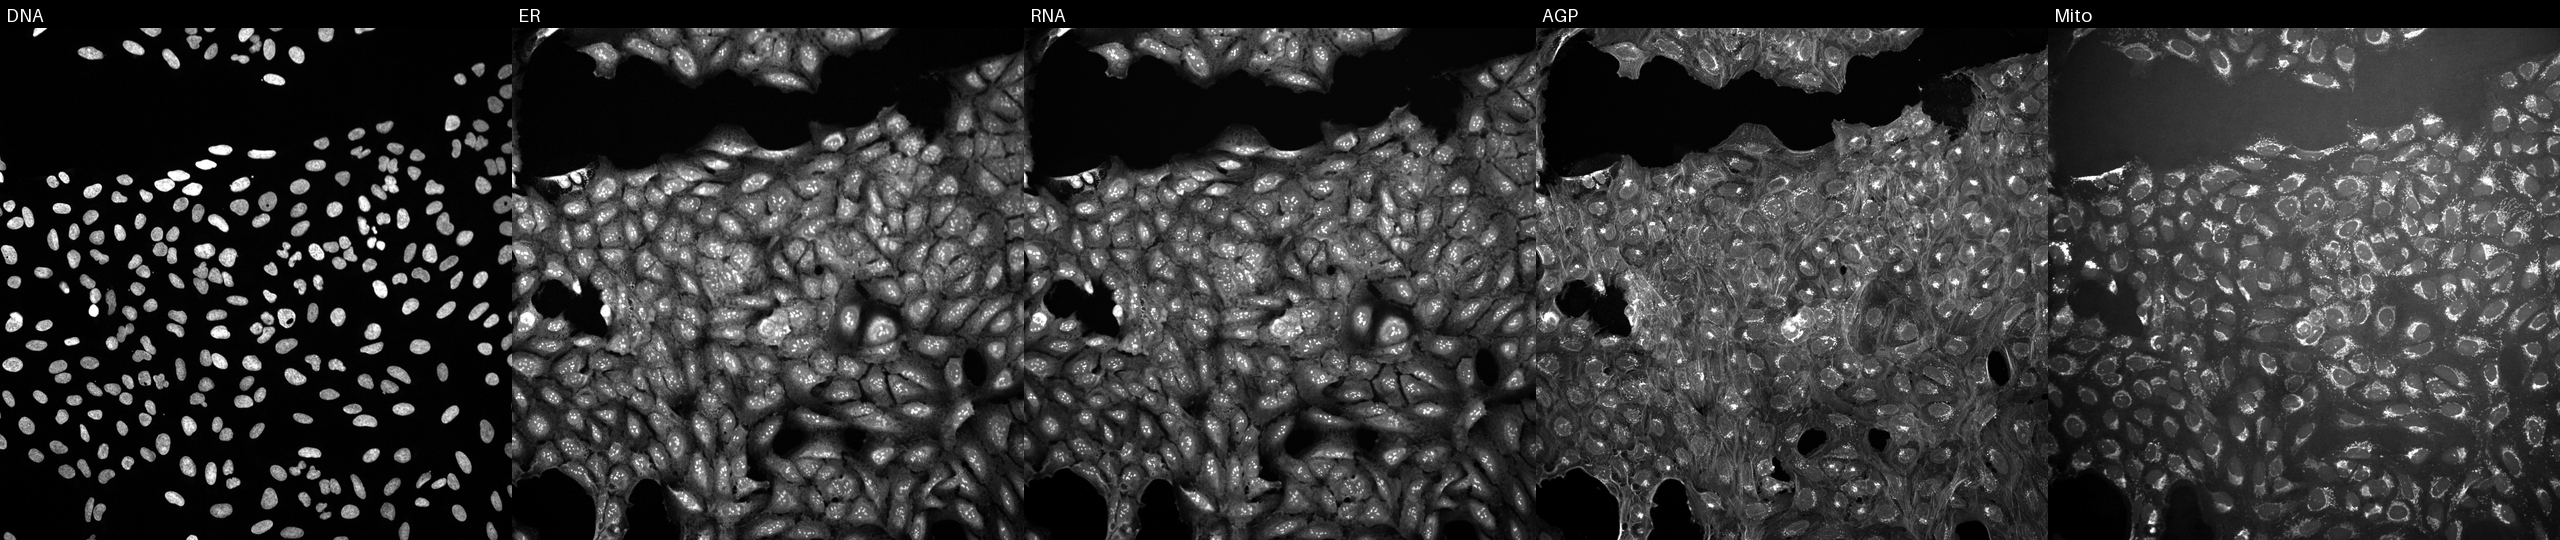
U2OS cells, Cell Painting assay, untreated (empty-well control) (JUMP id JCP2022_999999). Channels (left→right): DNA (nuclei); ER (endoplasmic reticulum); RNA (nucleoli and cytoplasmic RNA); AGP (actin cytoskeleton, Golgi, and plasma membrane); Mito (mitochondria). Each panel is percentile-stretched 16-bit fluorescence. Source 10, plate Dest210531-152149, well C11.